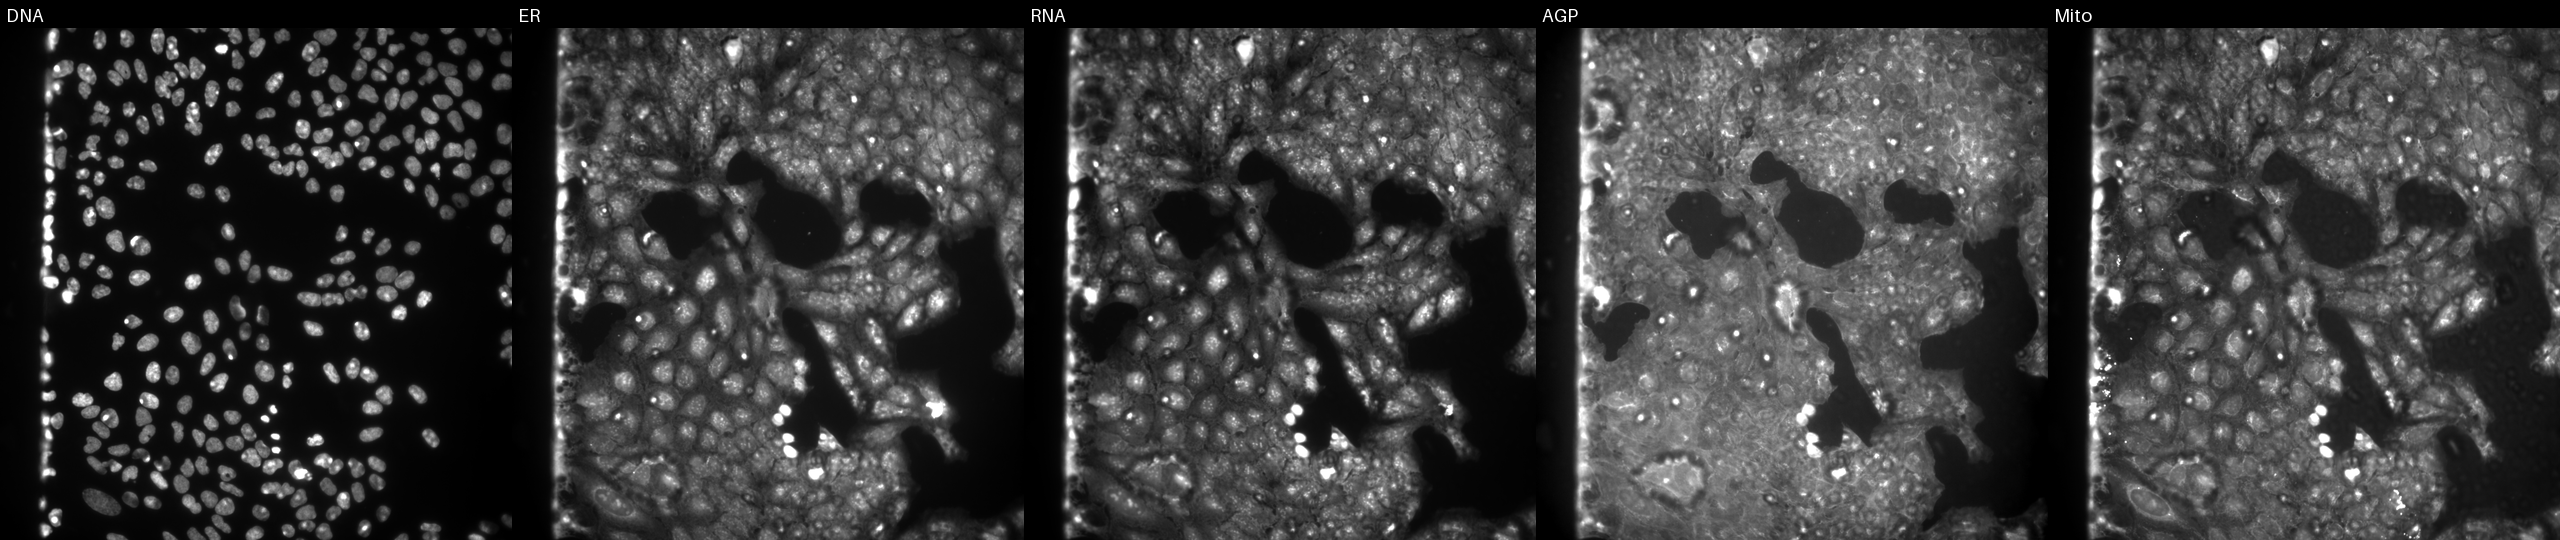
U2OS cells, Cell Painting assay, treated with DMSO vehicle only (negative control). Panels show, left to right, DNA, ER, RNA, AGP, and Mito. Each panel is percentile-stretched 16-bit fluorescence.